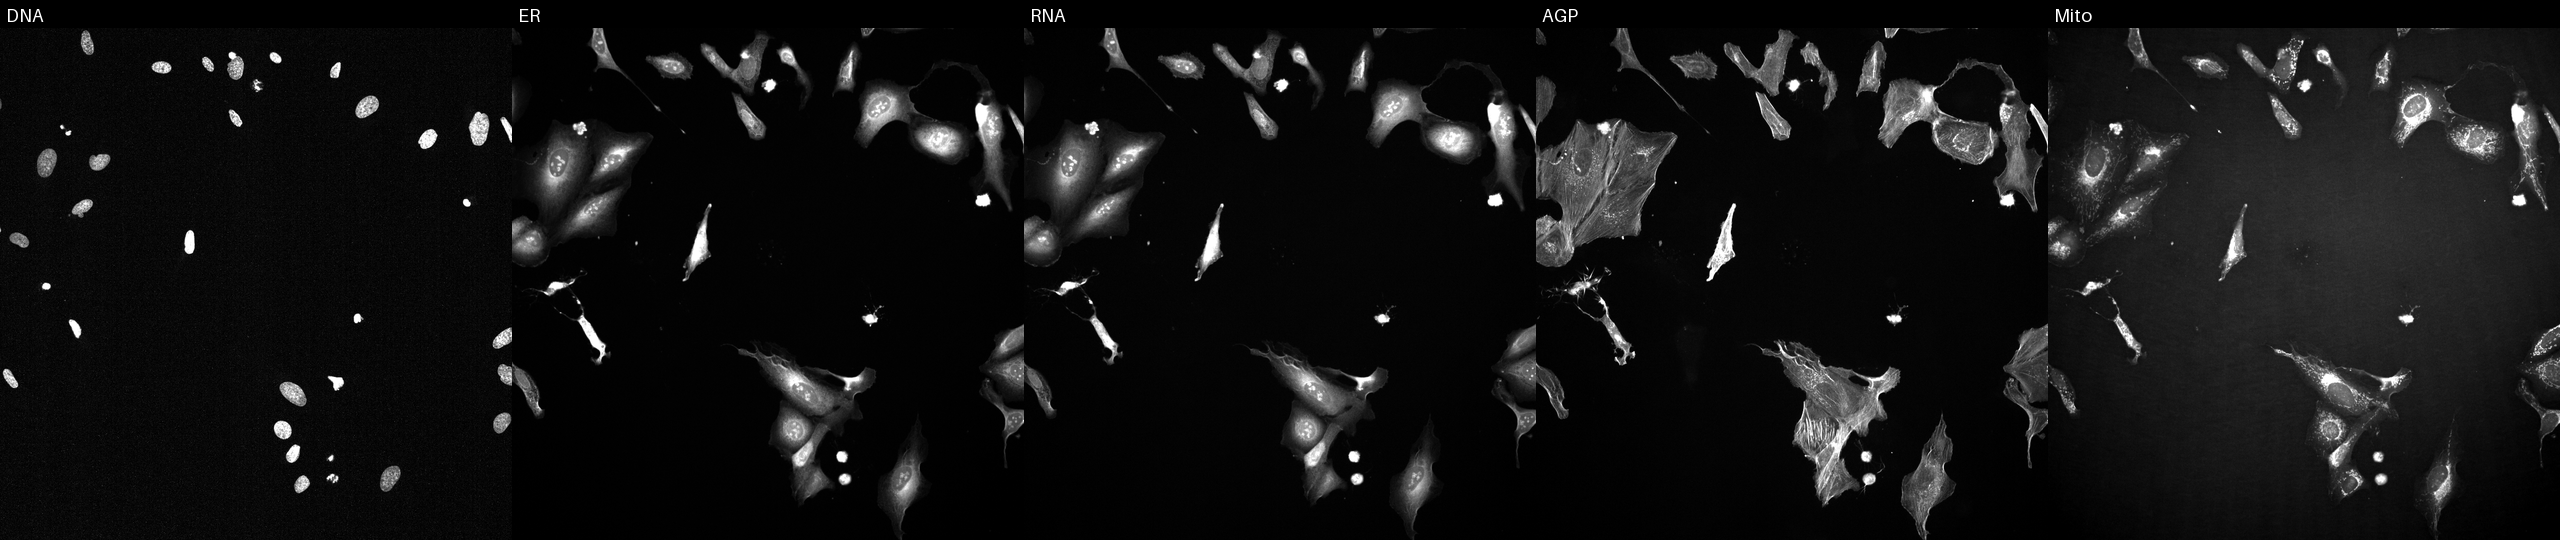
JUMP Cell Painting — TARGET2 plate. U2OS cells exposed to a small-molecule compound (InChIKey HUXYBQXJVXOMKX-UHFFFAOYSA-N) [SMILES: CC(C)CC(=O)N=c1[nH][nH]c2c1CN(C(=O)C1CCN(C)CC1)C2(C)C]. The five panels, left to right, show Hoechst 33342, concanavalin A, SYTO 14, phalloidin and WGA, MitoTracker.